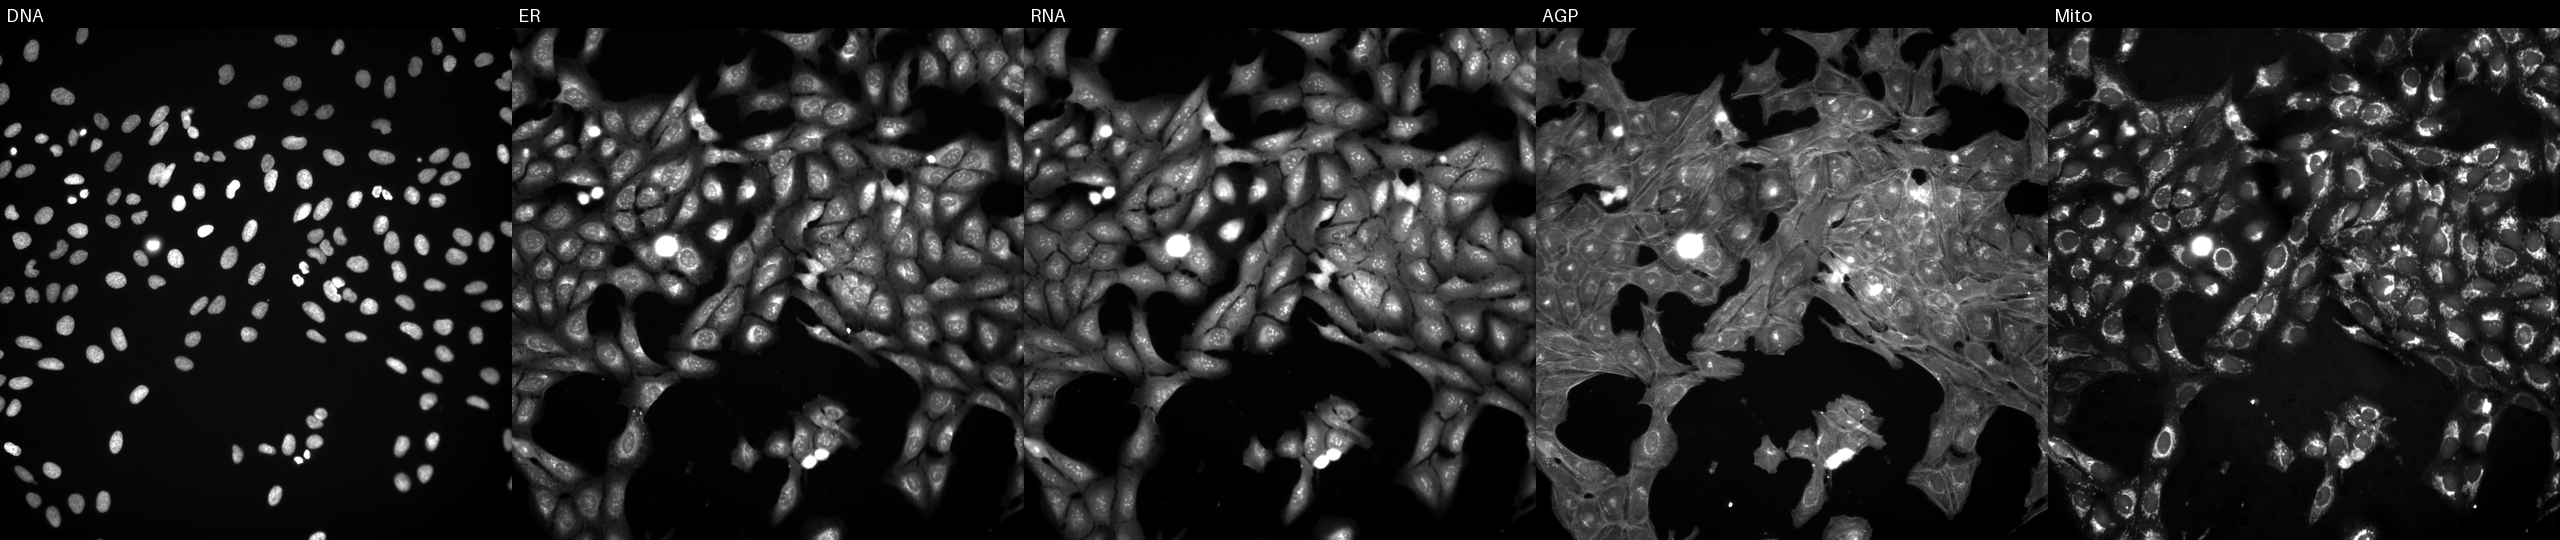
JUMP Cell Painting — TARGET2 plate. U2OS cells exposed to a small-molecule compound (InChIKey SHZKQBHERIJWAO-UHFFFAOYSA-N) [SMILES: O=C(O)C=Cc1ccc(Cn2ccnc2)cc1]. Channels (left→right): DNA, ER, RNA, AGP, and Mito.